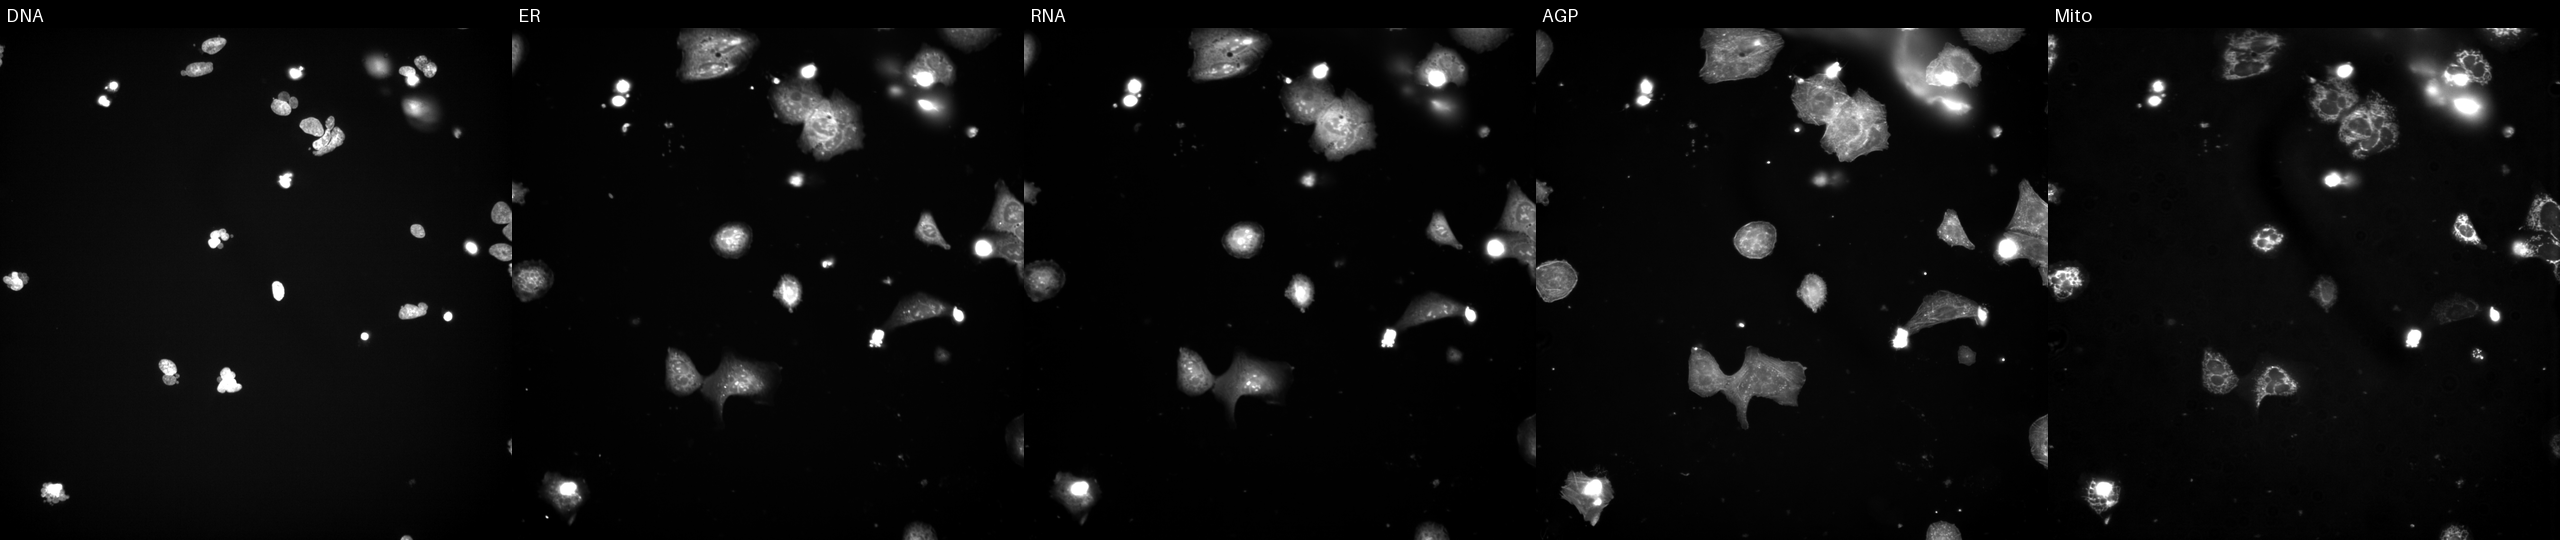
JUMP Cell Painting — TARGET2 plate. U2OS cells exposed to a small-molecule compound (InChIKey RAOCRURYZCVHMG-UHFFFAOYSA-N) [SMILES: CCCOc1ccc2[nH]c(=NC(=O)OC)[nH]c2c1] (JUMP id JCP2022_077096). The five panels, left to right, show Hoechst 33342, concanavalin A, SYTO 14, phalloidin and WGA, MitoTracker.